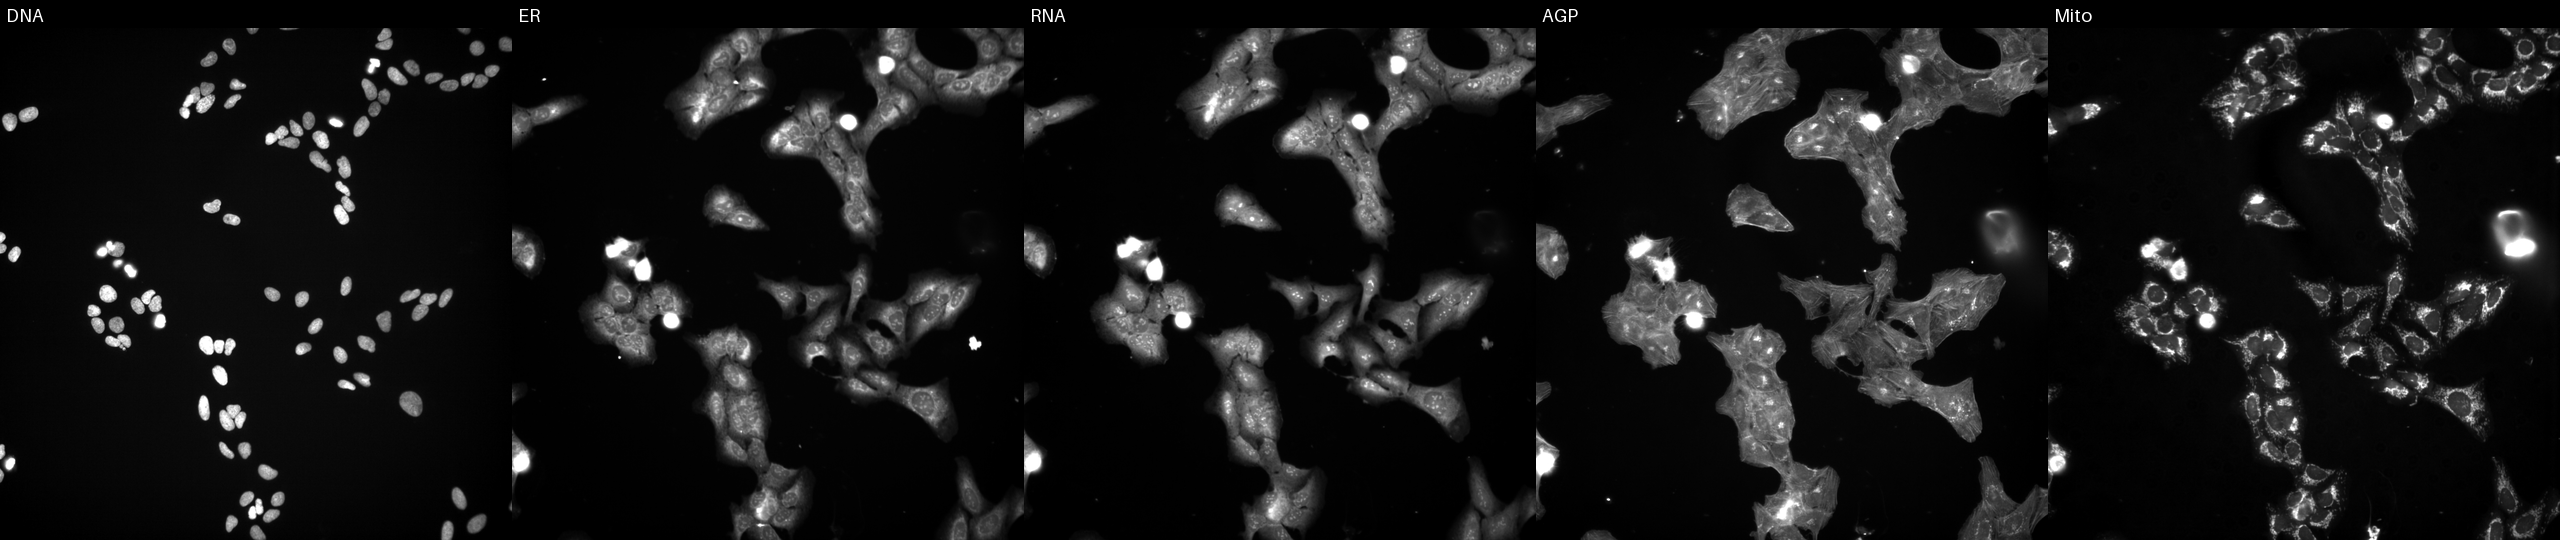
JUMP Cell Painting — TARGET2 plate. U2OS cells perturbed with a small-molecule compound (JUMP id JCP2022_015955). Panels show, left to right, DNA, ER, RNA, AGP, and Mito. Source 3, plate JCPQC053, well J03.